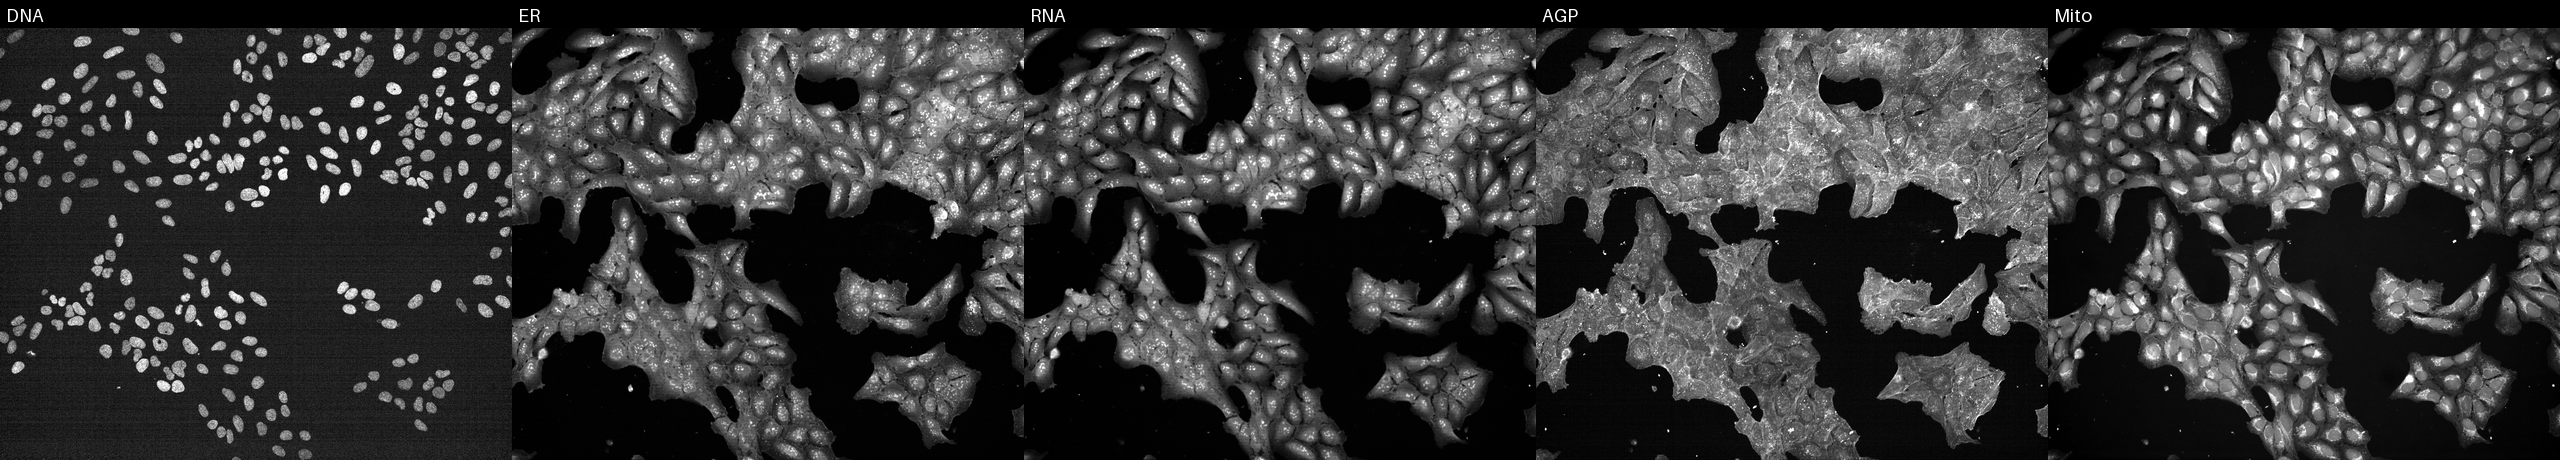
Panels show, left to right, DNA (nuclei); ER (endoplasmic reticulum); RNA (nucleoli and cytoplasmic RNA); AGP (actin cytoskeleton, Golgi, and plasma membrane); Mito (mitochondria). U2OS osteosarcoma cells perturbed with a small-molecule compound (InChIKey AUMHDRMJJNZTPB-UHFFFAOYSA-N) [SMILES: O=c1c(CC[S+]([O-])c2ccccc2)c(O)n(-c2ccccc2)n1-c1ccccc1]. Cell Painting assay, JUMP-CP dataset.